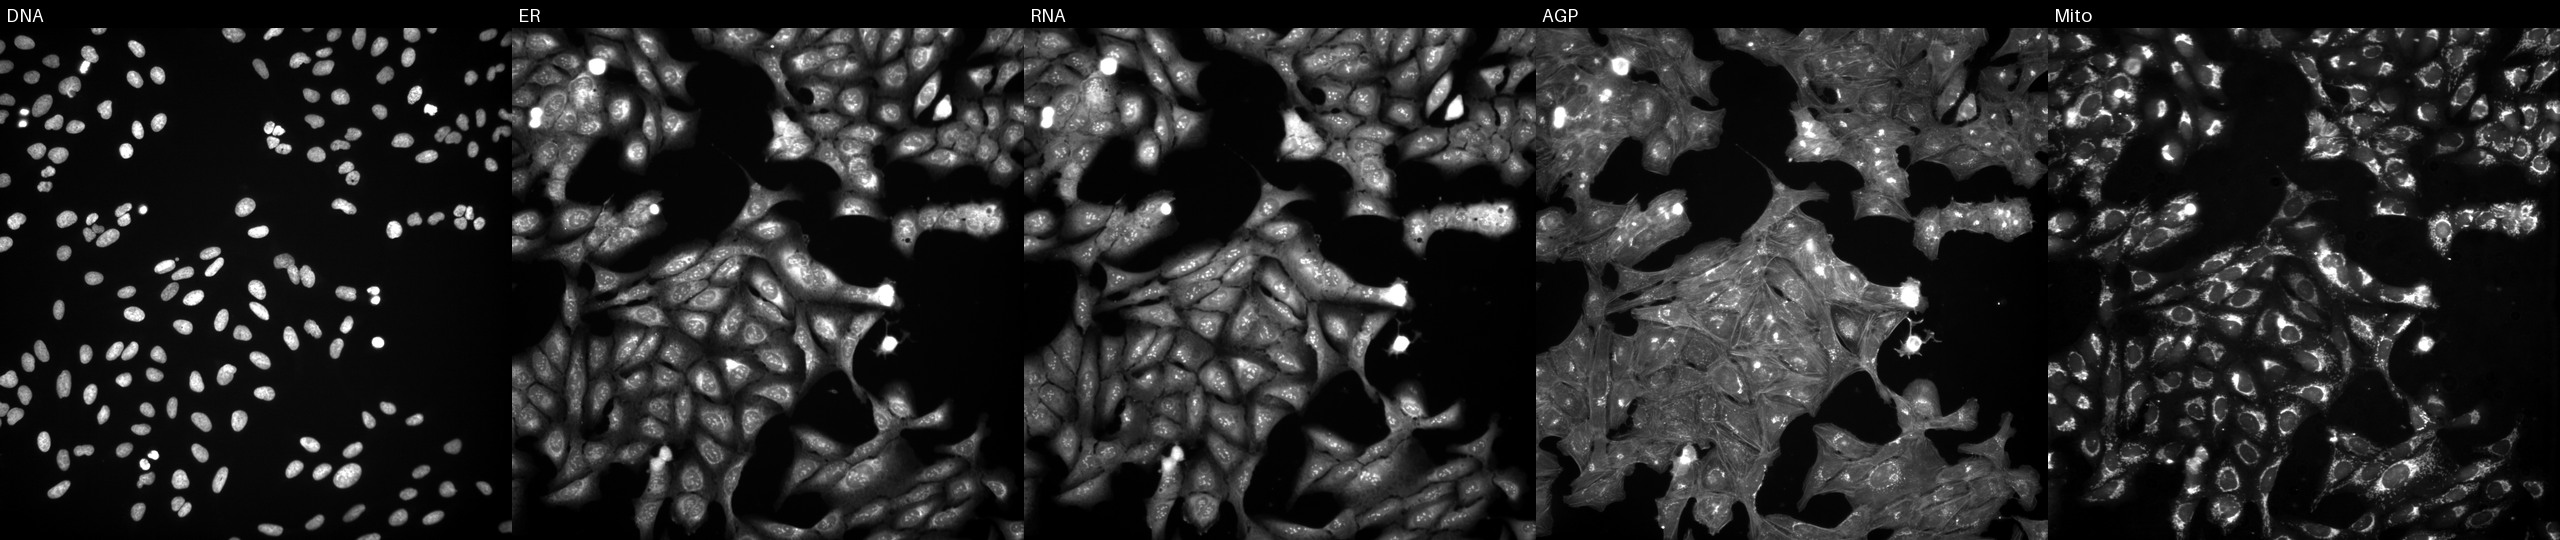
This image strip shows the five Cell Painting channels for a single field of U2OS cells treated with a small-molecule compound (InChIKey BHBLYURTSZLAQA-UHFFFAOYSA-N) (JUMP id JCP2022_006315). From left to right: DNA (nuclei); ER (endoplasmic reticulum); RNA (nucleoli and cytoplasmic RNA); AGP (actin cytoskeleton, Golgi, and plasma membrane); Mito (mitochondria). Source 3, plate BR5867b3, well K07.